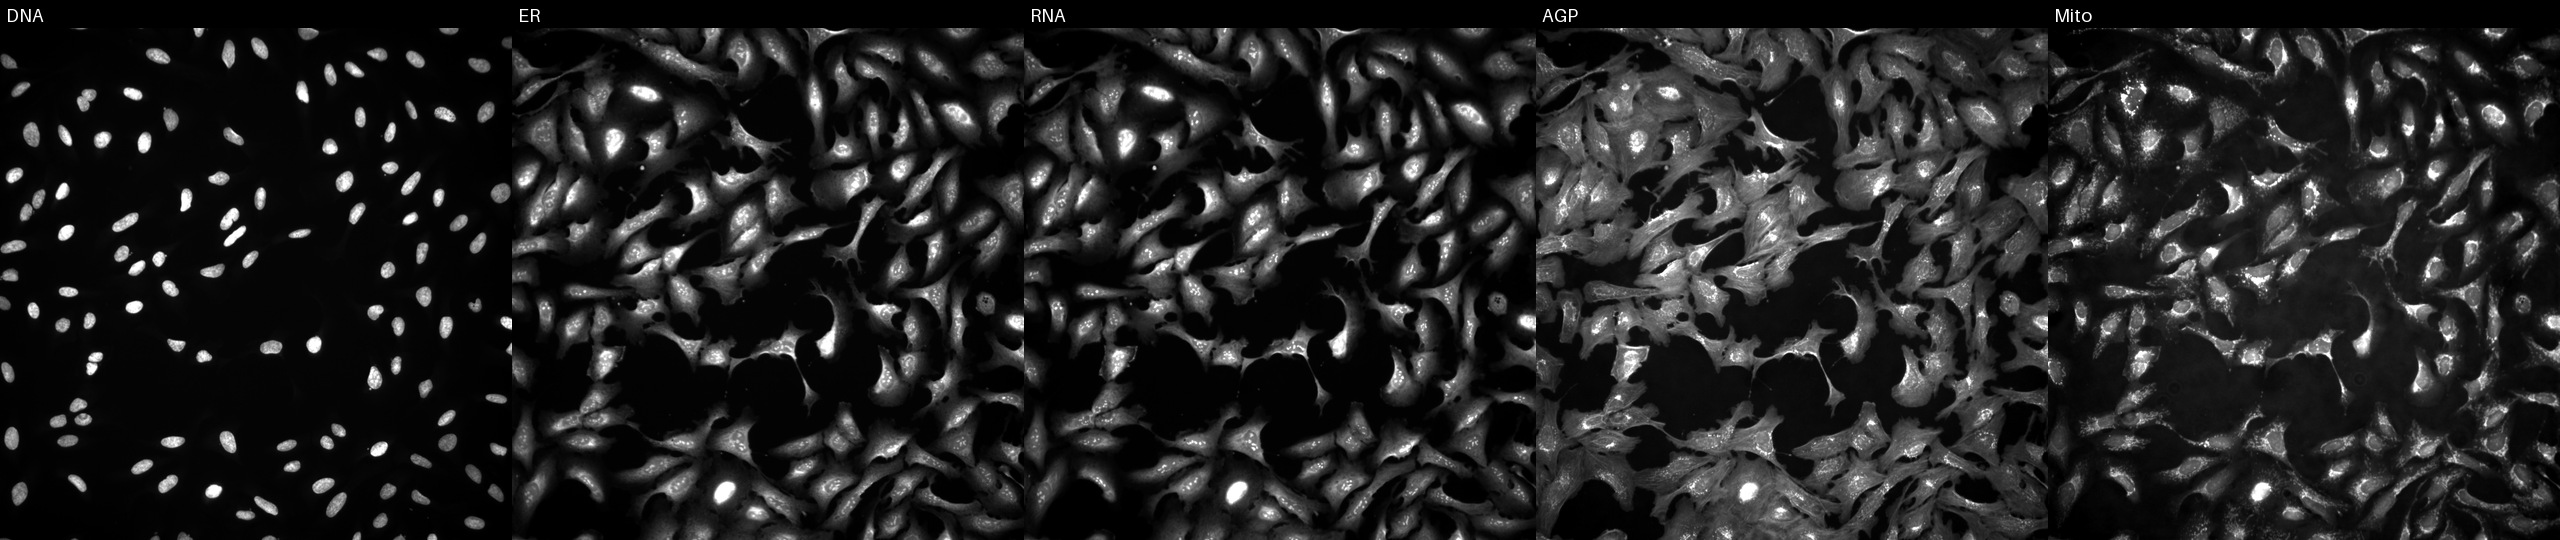
Five-channel Cell Painting image of U2OS cells overexpressing XLOC_l2_009464 via ORF transduction. Panels show, left to right, Hoechst 33342, concanavalin A, SYTO 14, phalloidin and WGA, MitoTracker.